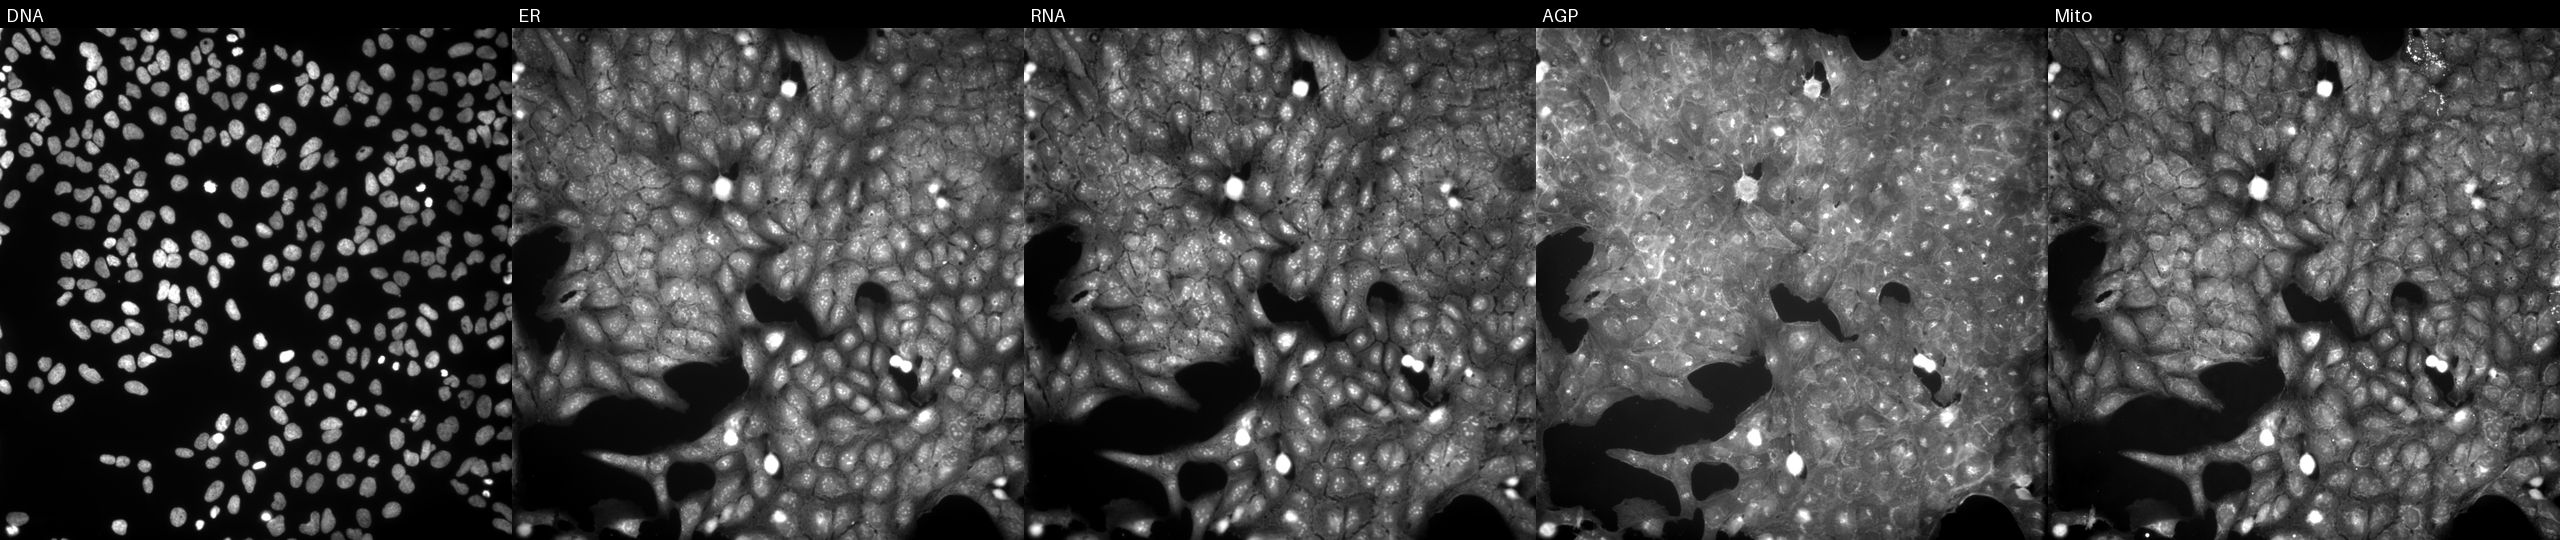
High-content fluorescence microscopy (Cell Painting). Cell line: U2OS. Perturbation: perturbed with a small-molecule compound (InChIKey KEOHSZCHSVGGCN-UHFFFAOYSA-N). Channels (left→right): Hoechst 33342, concanavalin A, SYTO 14, phalloidin and WGA, MitoTracker. Source 9, plate GR00003381, well M20.